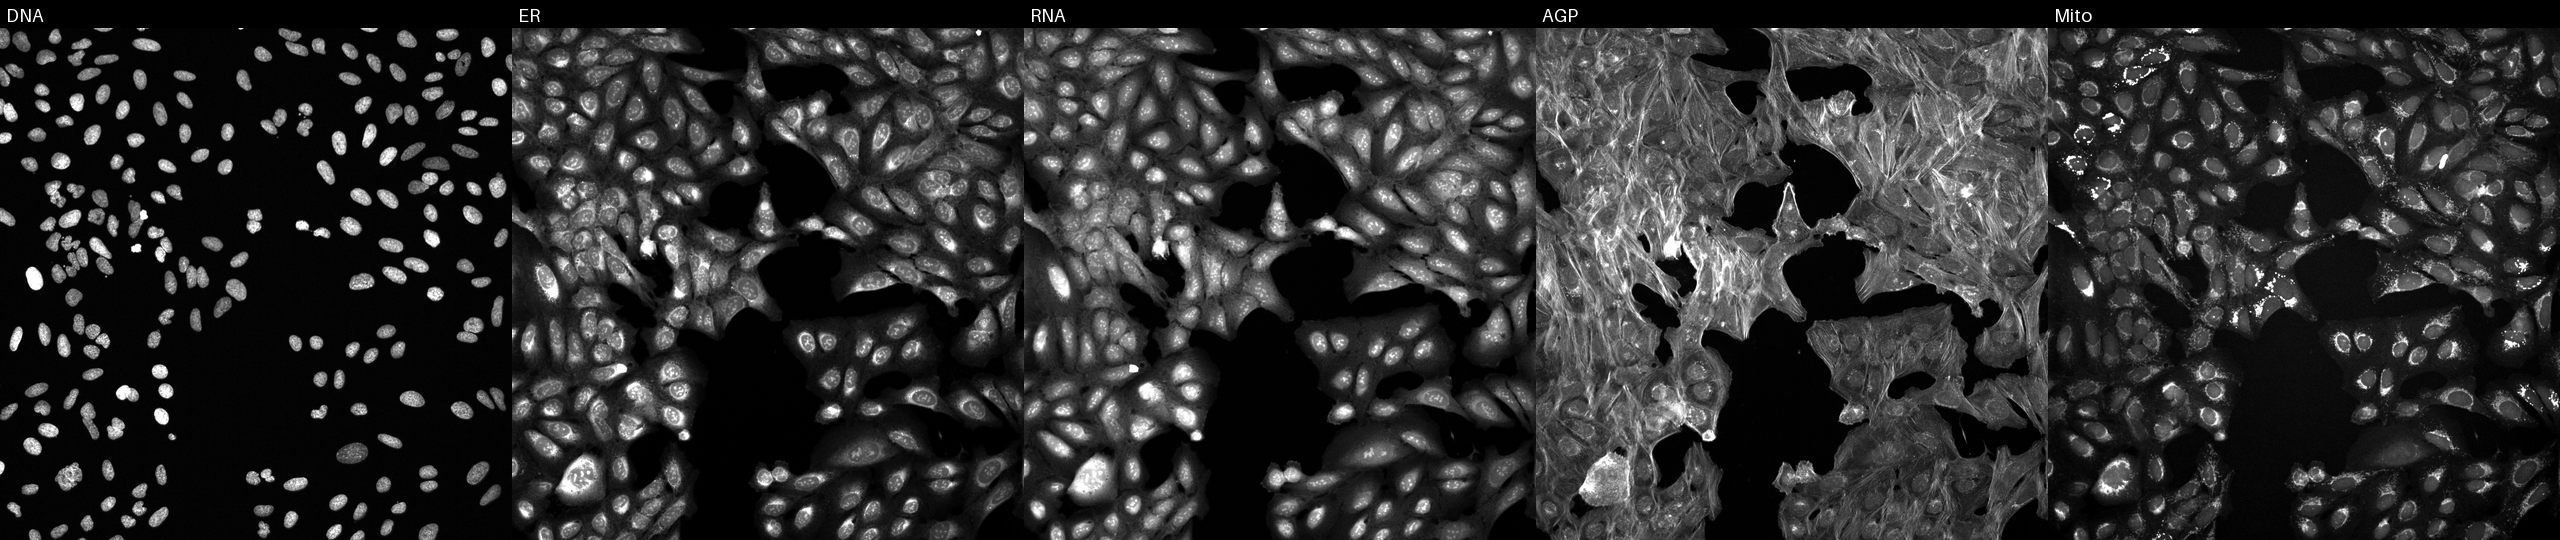
JUMP Cell Painting — COMPOUND plate. U2OS cells treated with a small-molecule compound (InChIKey NXZGCCFFRYUPNR-UHFFFAOYSA-N). Channels (left→right): DNA, ER, RNA, AGP, and Mito.